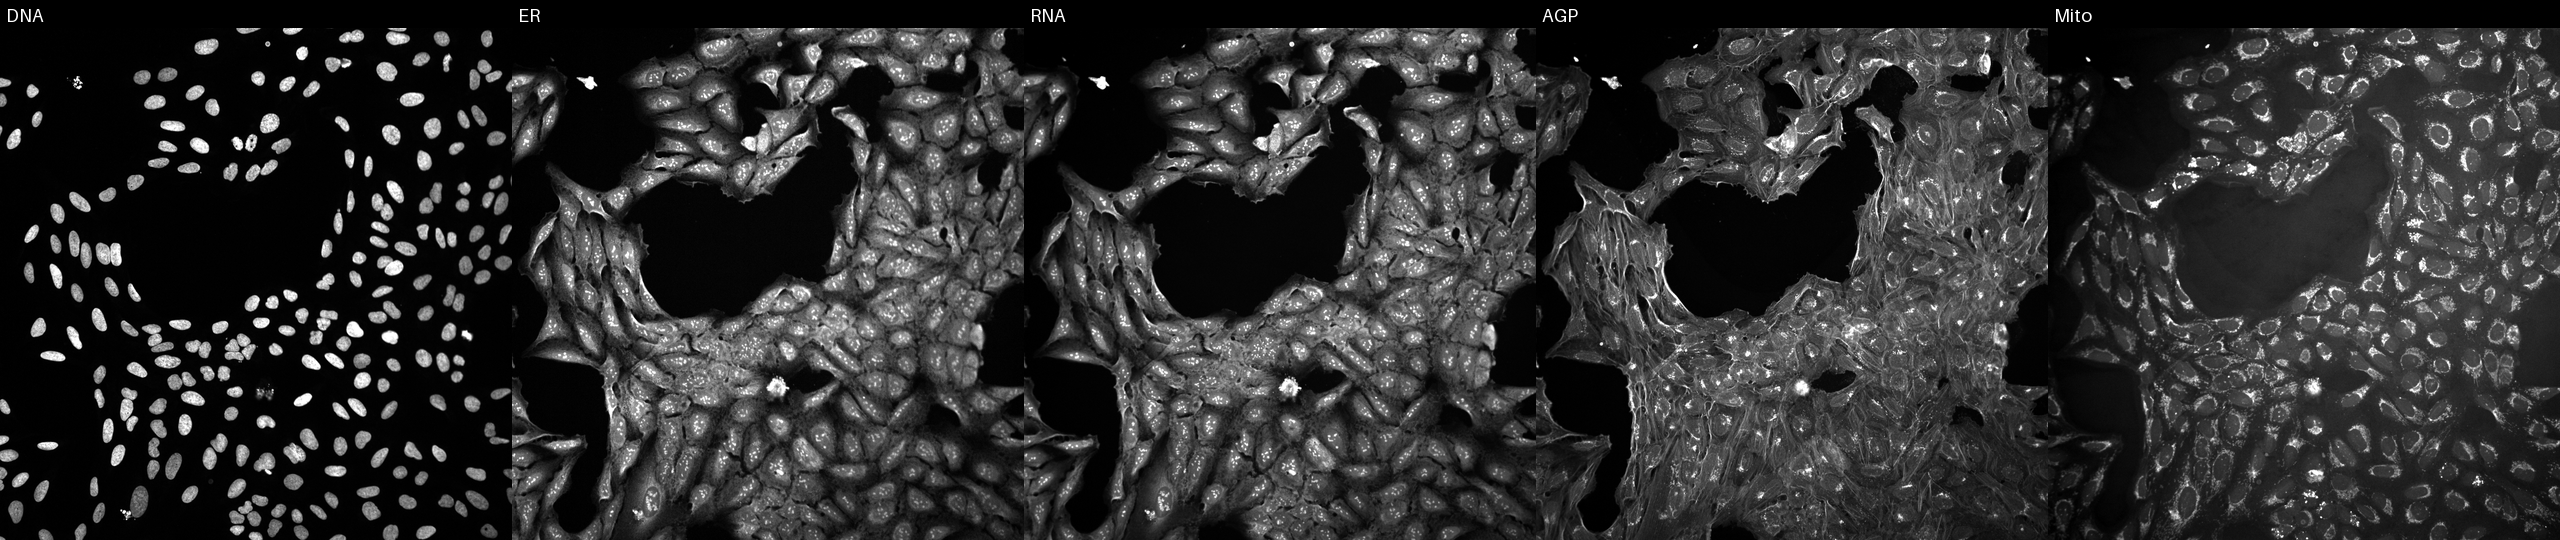
U2OS cells, Cell Painting assay, treated with a small-molecule compound (InChIKey CUMLBMDHSYTXCQ-UHFFFAOYSA-N). From left to right: DNA (nuclei); ER (endoplasmic reticulum); RNA (nucleoli and cytoplasmic RNA); AGP (actin cytoskeleton, Golgi, and plasma membrane); Mito (mitochondria). Each panel is percentile-stretched 16-bit fluorescence.